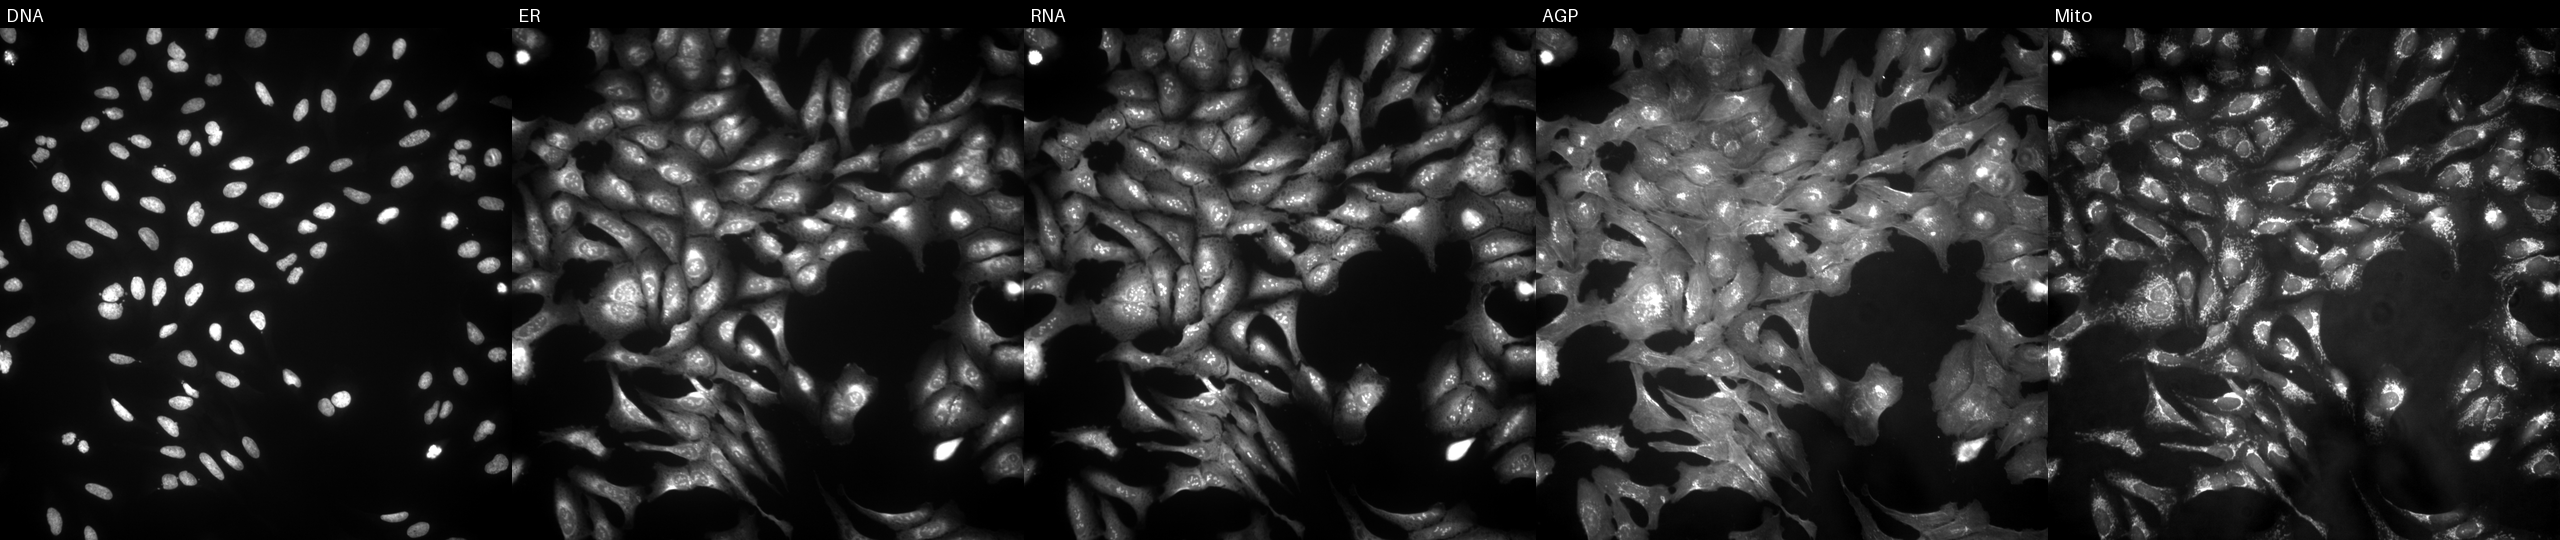
This image strip shows the five Cell Painting channels for a single field of U2OS cells transduced with an ORF construct for TNFRSF1A (JUMP id JCP2022_901572). The five panels, left to right, show DNA (nuclei); ER (endoplasmic reticulum); RNA (nucleoli and cytoplasmic RNA); AGP (actin cytoskeleton, Golgi, and plasma membrane); Mito (mitochondria).